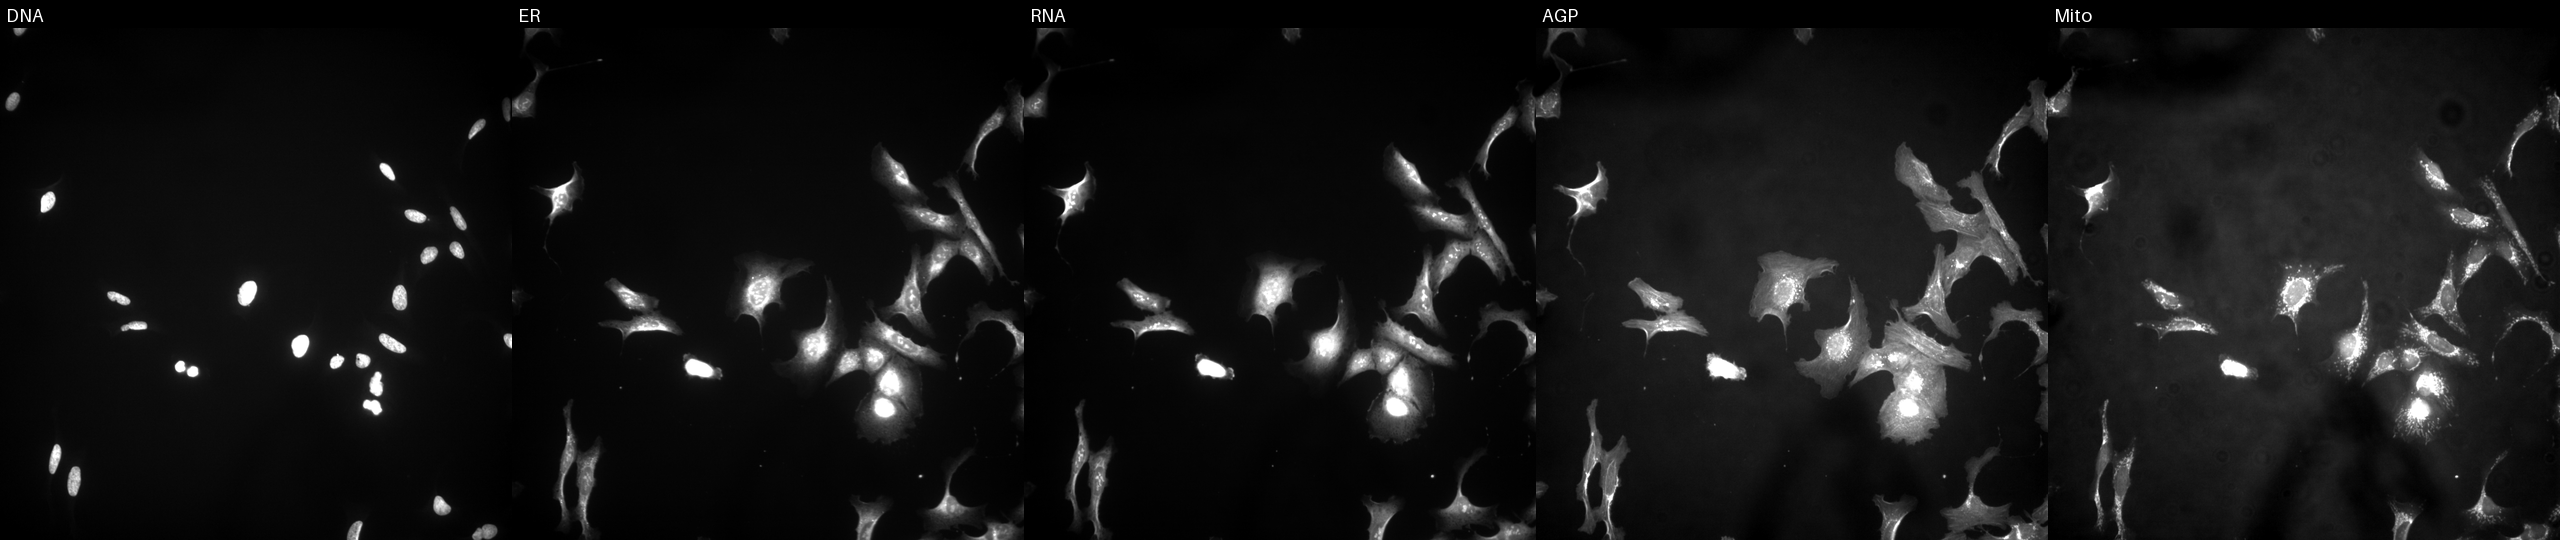
This image strip shows the five Cell Painting channels for a single field of U2OS cells expressing HcRed (ORF negative control) (JUMP id JCP2022_915129). Panels show, left to right, DNA, ER, RNA, AGP, and Mito. Source 4, plate BR00123506, well O12.